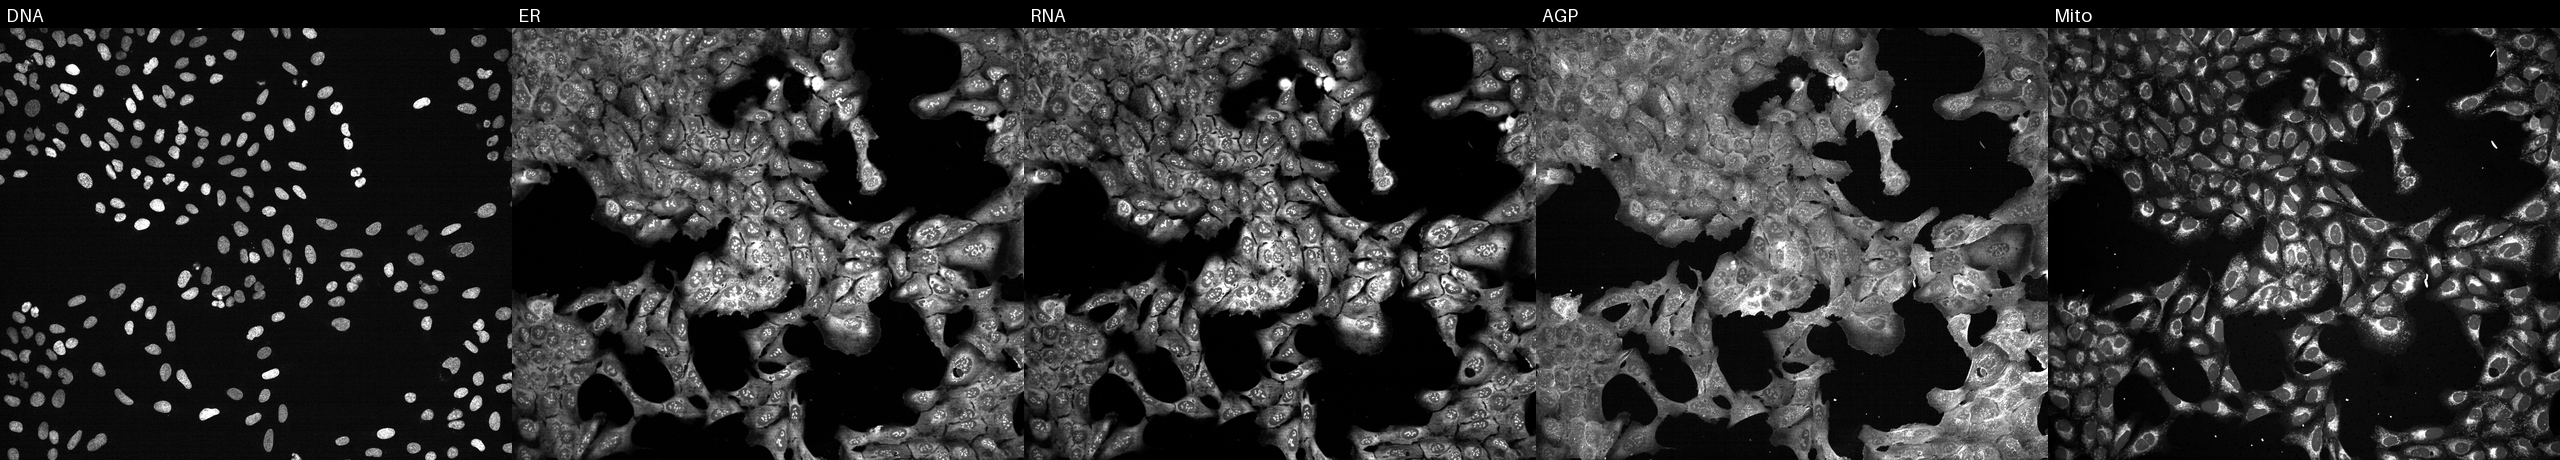
This image strip shows the five Cell Painting channels for a single field of U2OS cells following CRISPR knockout of SLC28A3 (JUMP id JCP2022_806479). Channels (left→right): Hoechst 33342, concanavalin A, SYTO 14, phalloidin and WGA, MitoTracker. Source 13, plate CP-CC9-R3-02, well E12.